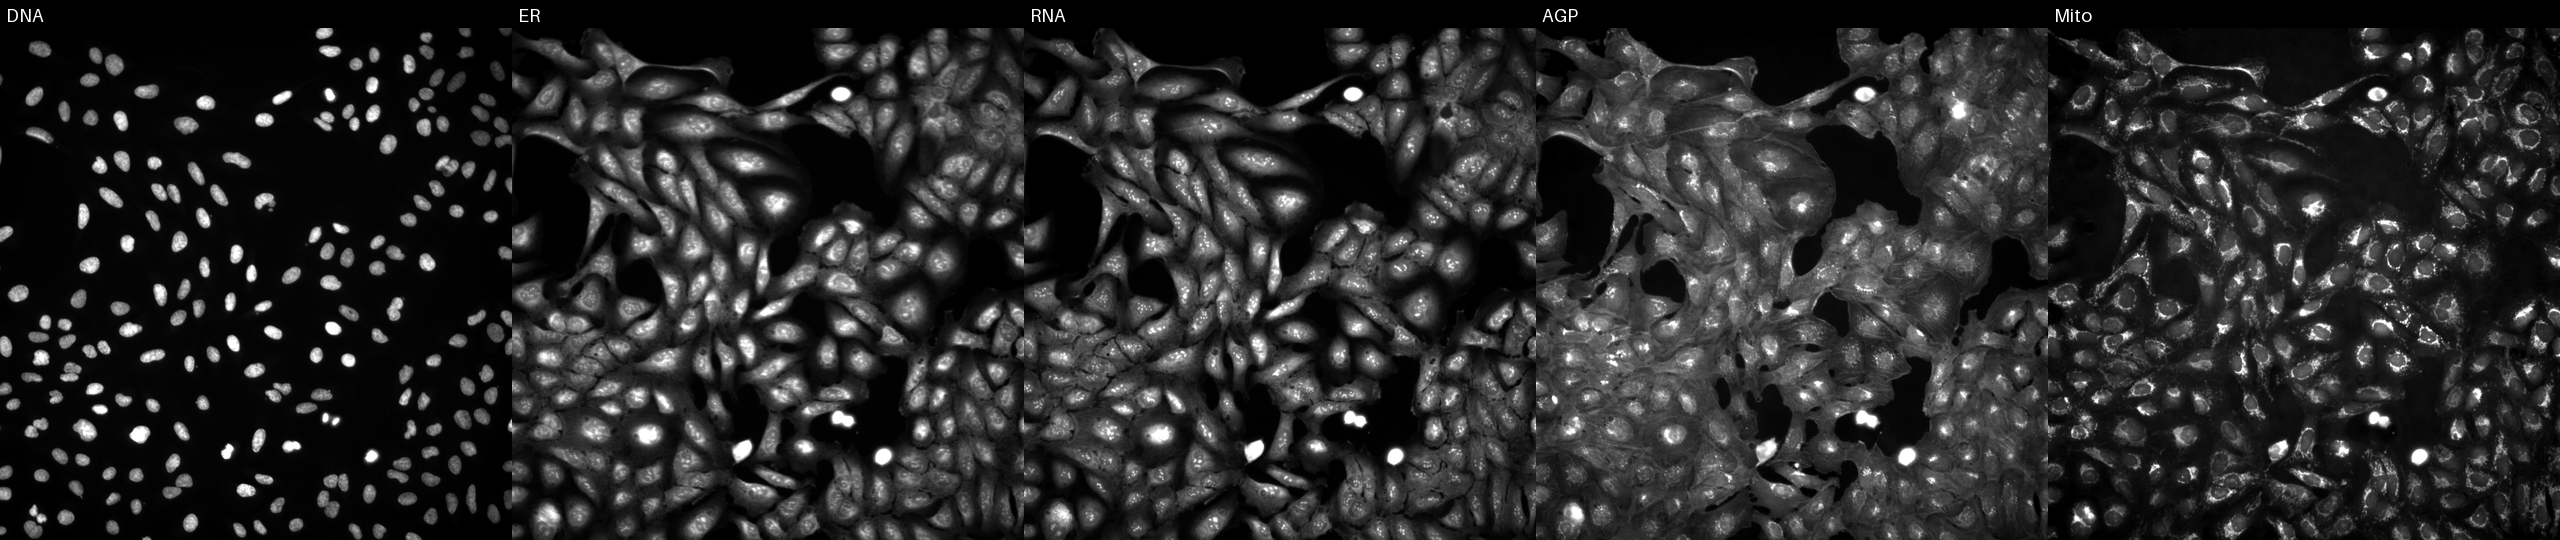
This image strip shows the five Cell Painting channels for a single field of U2OS cells untreated (empty-well control) (JUMP id JCP2022_999999). Channels (left→right): Hoechst 33342, concanavalin A, SYTO 14, phalloidin and WGA, MitoTracker. Source 4, plate BR00124793, well I10.